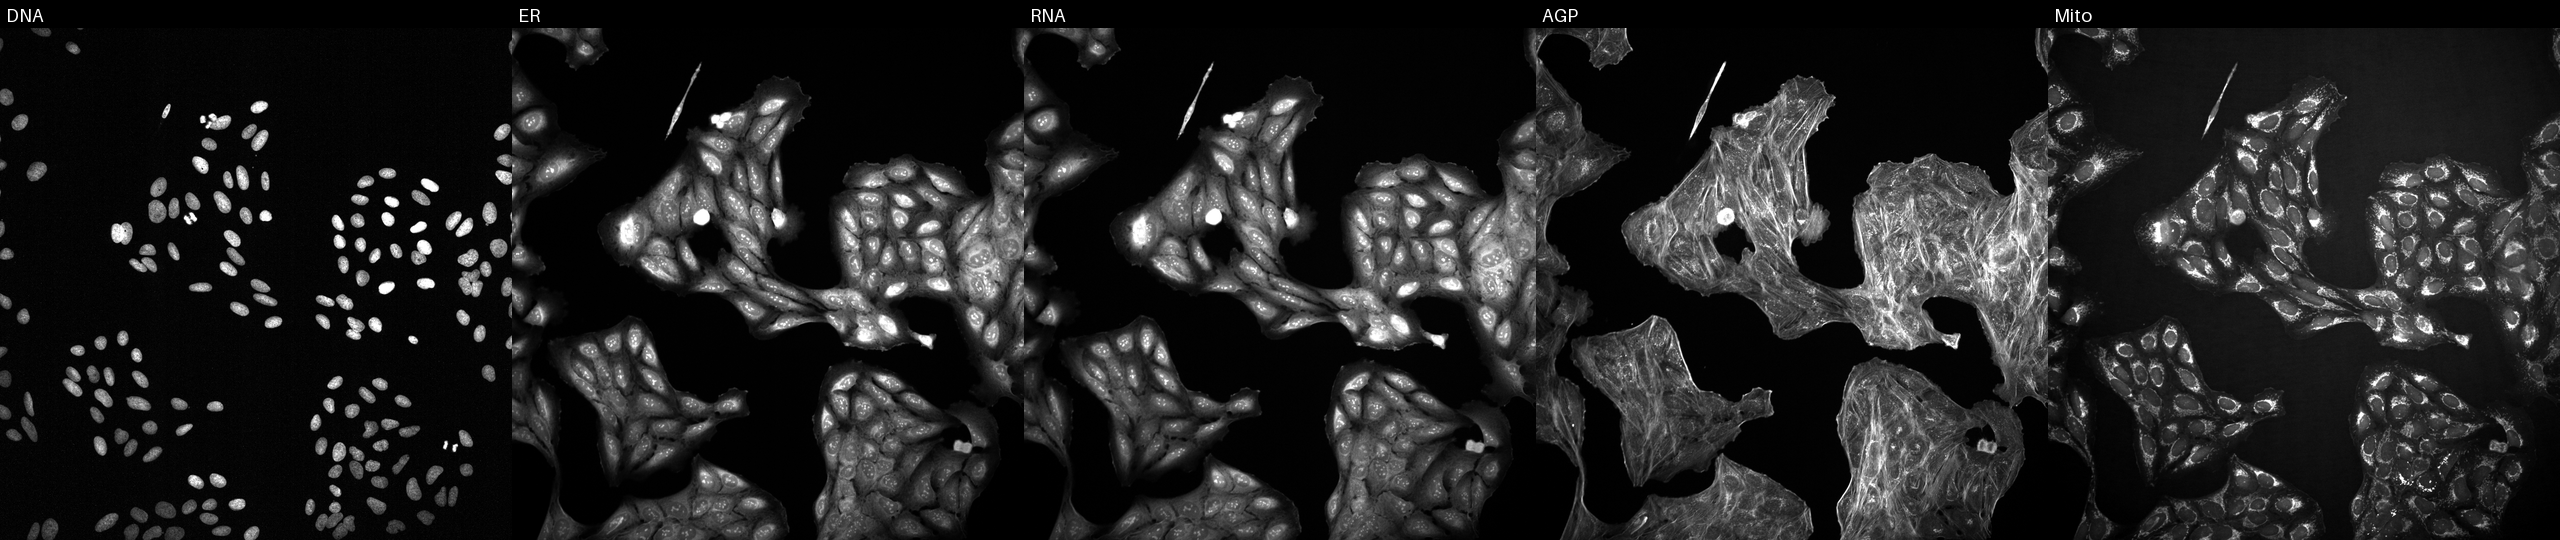
Five-channel Cell Painting image of U2OS cells treated with dexamethasone (positive-control compound). The five panels, left to right, show DNA (nuclei); ER (endoplasmic reticulum); RNA (nucleoli and cytoplasmic RNA); AGP (actin cytoskeleton, Golgi, and plasma membrane); Mito (mitochondria).